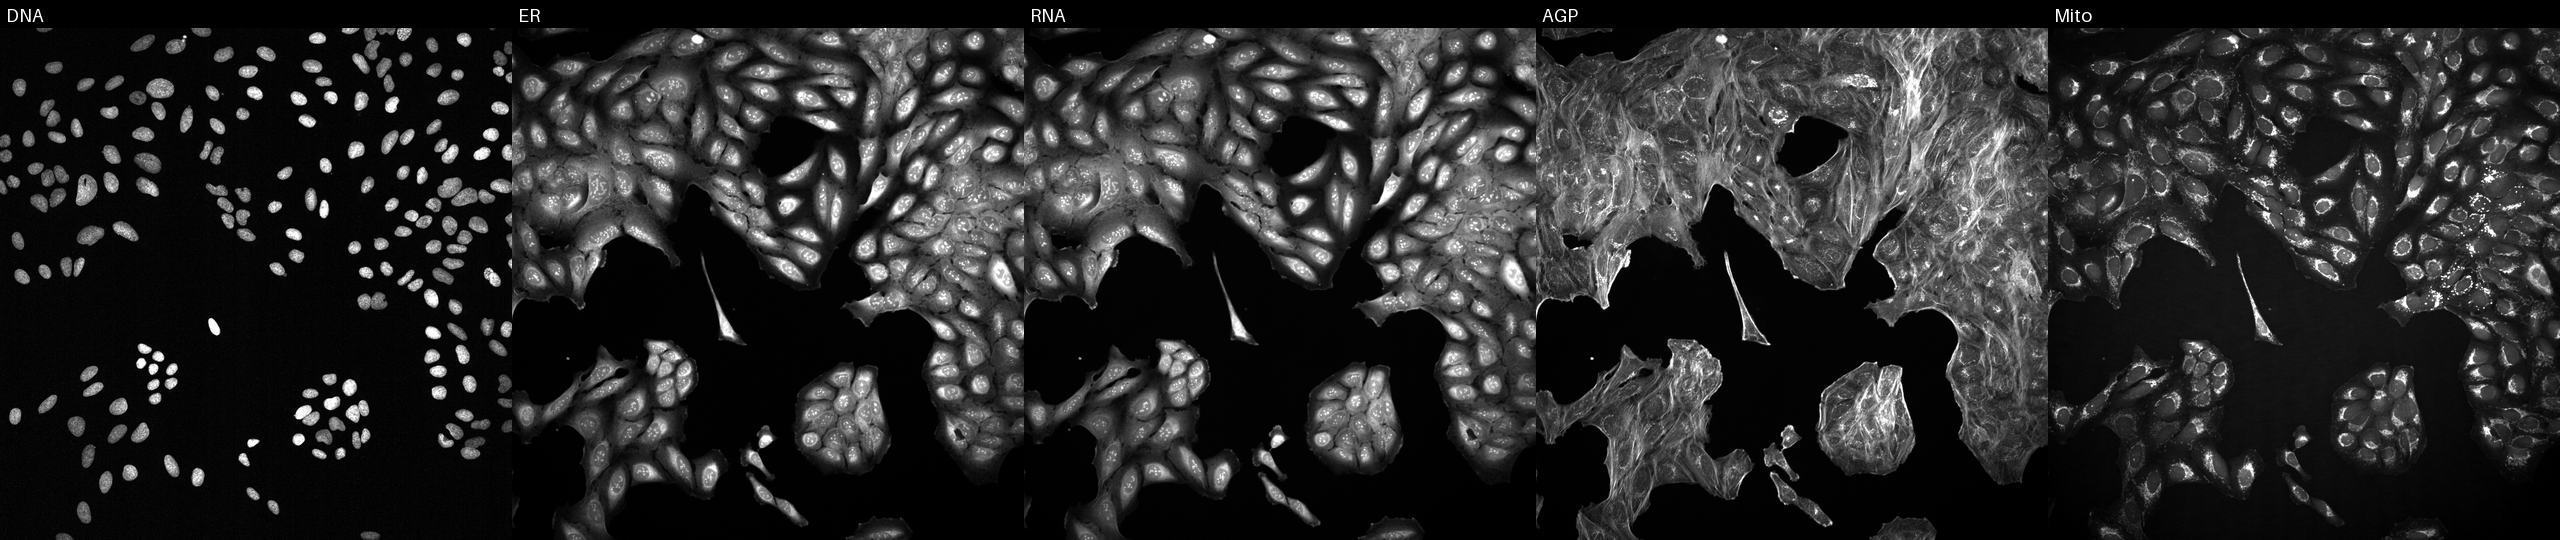
U2OS cells, Cell Painting assay, perturbed with a small-molecule compound (JUMP id JCP2022_073944). Channels (left→right): DNA (nuclei); ER (endoplasmic reticulum); RNA (nucleoli and cytoplasmic RNA); AGP (actin cytoskeleton, Golgi, and plasma membrane); Mito (mitochondria). Each panel is percentile-stretched 16-bit fluorescence.